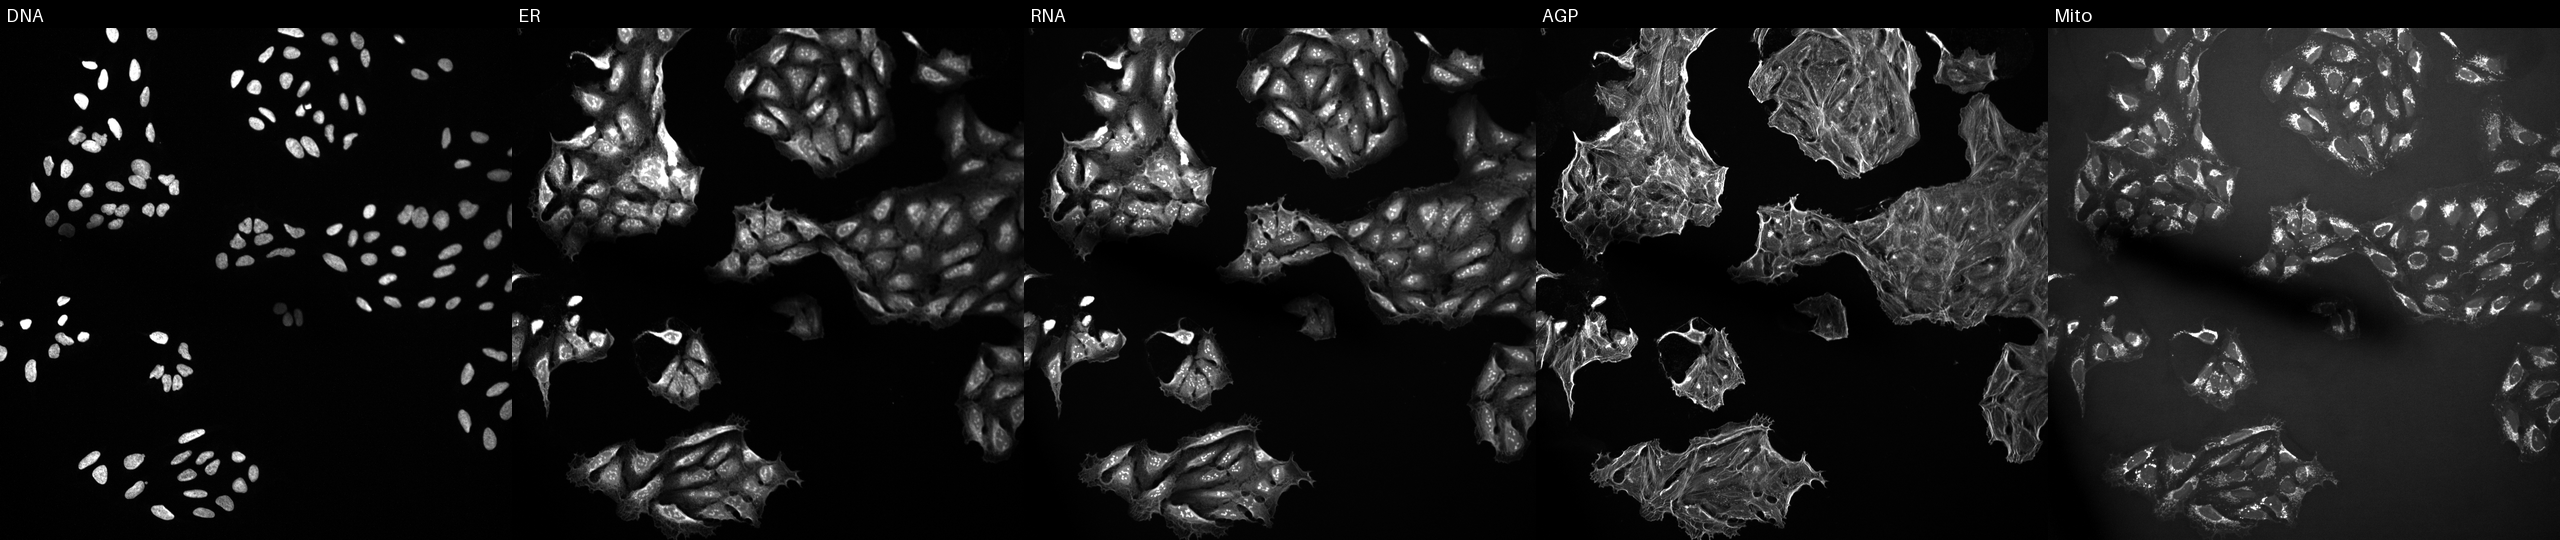
This image strip shows the five Cell Painting channels for a single field of U2OS cells exposed to a small-molecule compound (InChIKey QIHBWVVVRYYYRO-UHFFFAOYSA-N) (JUMP id JCP2022_073628). Channels (left→right): DNA (nuclei); ER (endoplasmic reticulum); RNA (nucleoli and cytoplasmic RNA); AGP (actin cytoskeleton, Golgi, and plasma membrane); Mito (mitochondria).